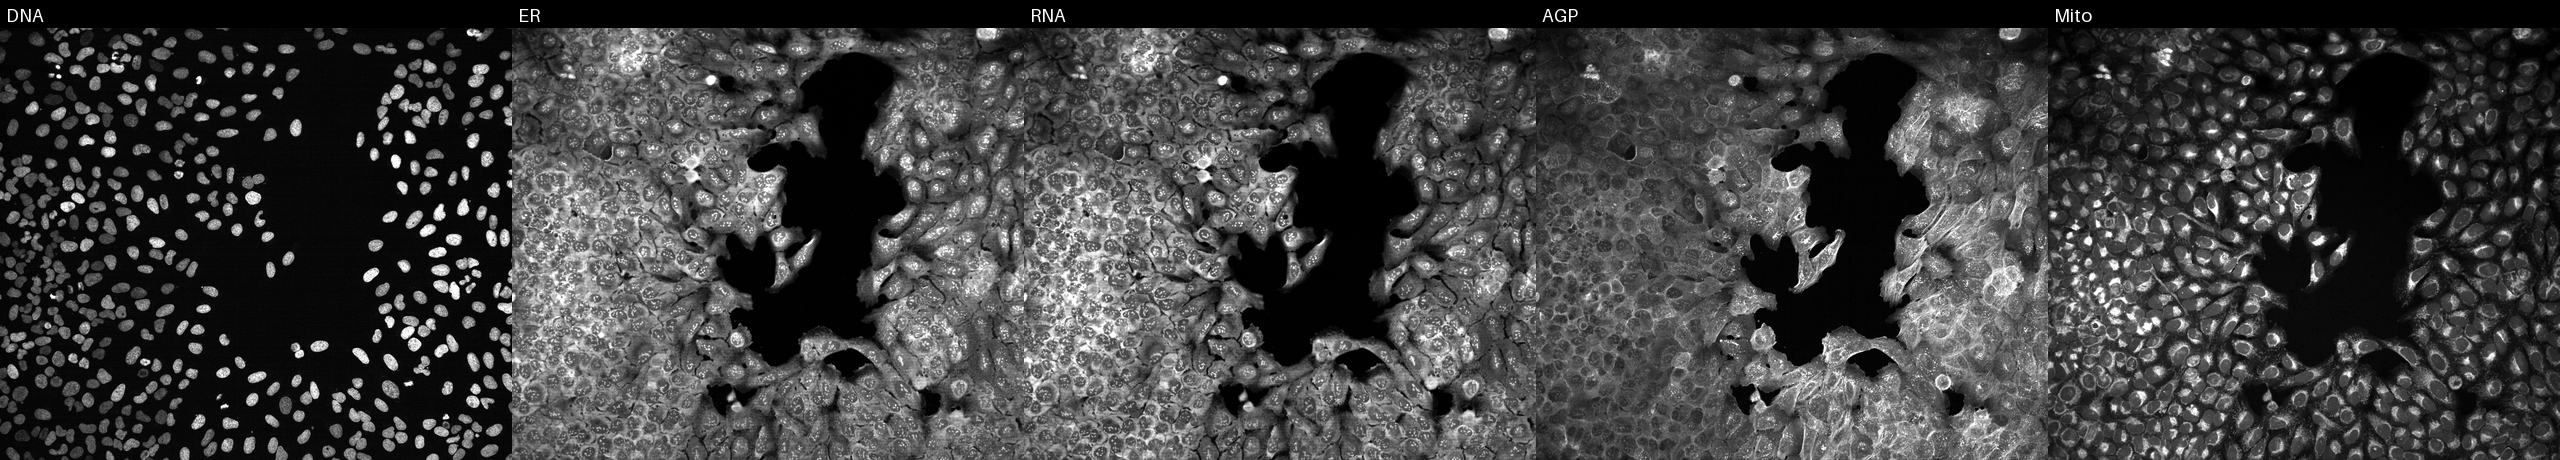
This image strip shows the five Cell Painting channels for a single field of U2OS cells CRISPR-edited to disrupt FOLH1 (JUMP id JCP2022_802439). From left to right: Hoechst 33342, concanavalin A, SYTO 14, phalloidin and WGA, MitoTracker.